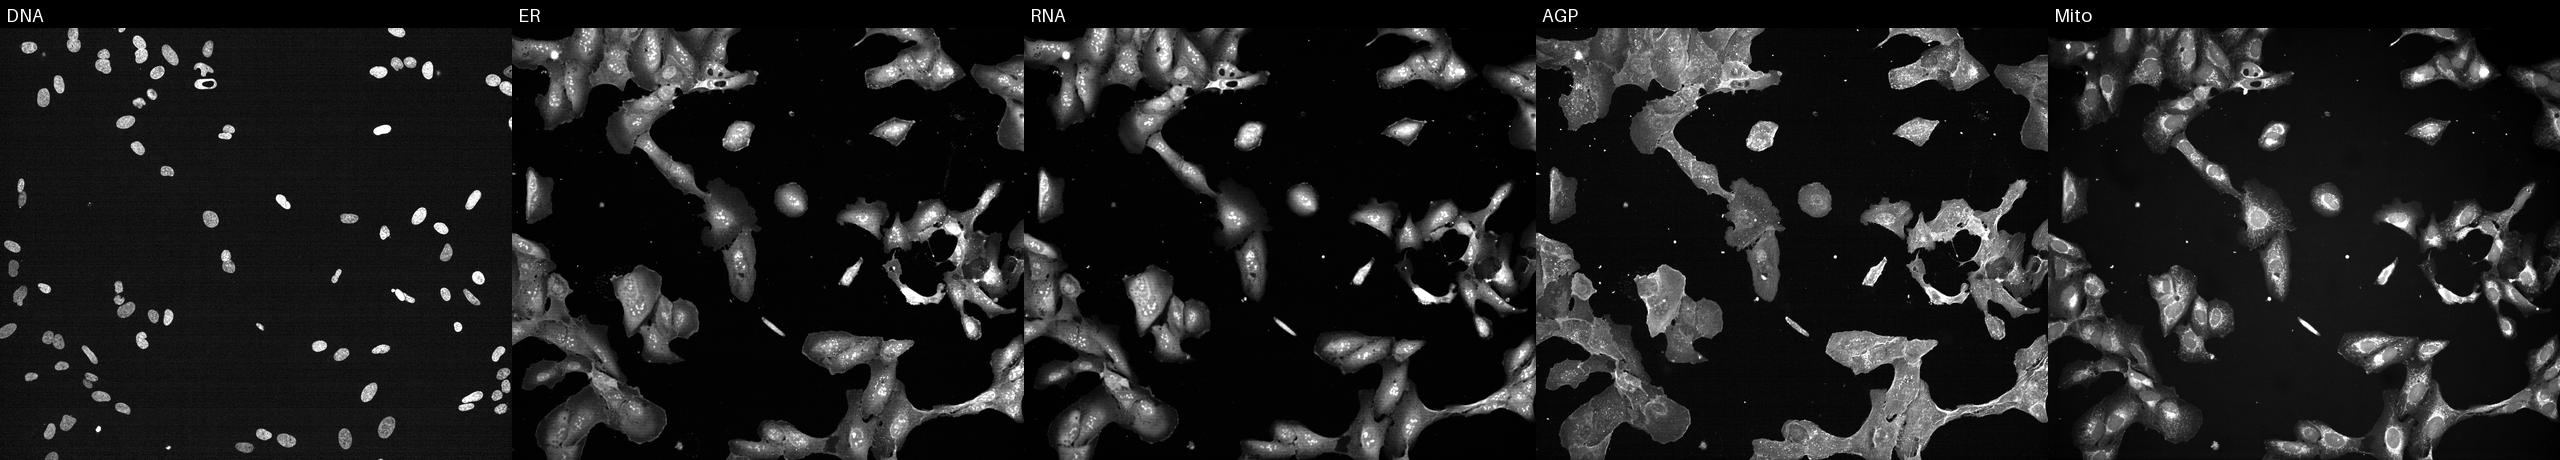
This image strip shows the five Cell Painting channels for a single field of U2OS cells perturbed with a small-molecule compound (InChIKey HUXYBQXJVXOMKX-UHFFFAOYSA-N) (JUMP id JCP2022_032771). Channels (left→right): Hoechst 33342, concanavalin A, SYTO 14, phalloidin and WGA, MitoTracker.